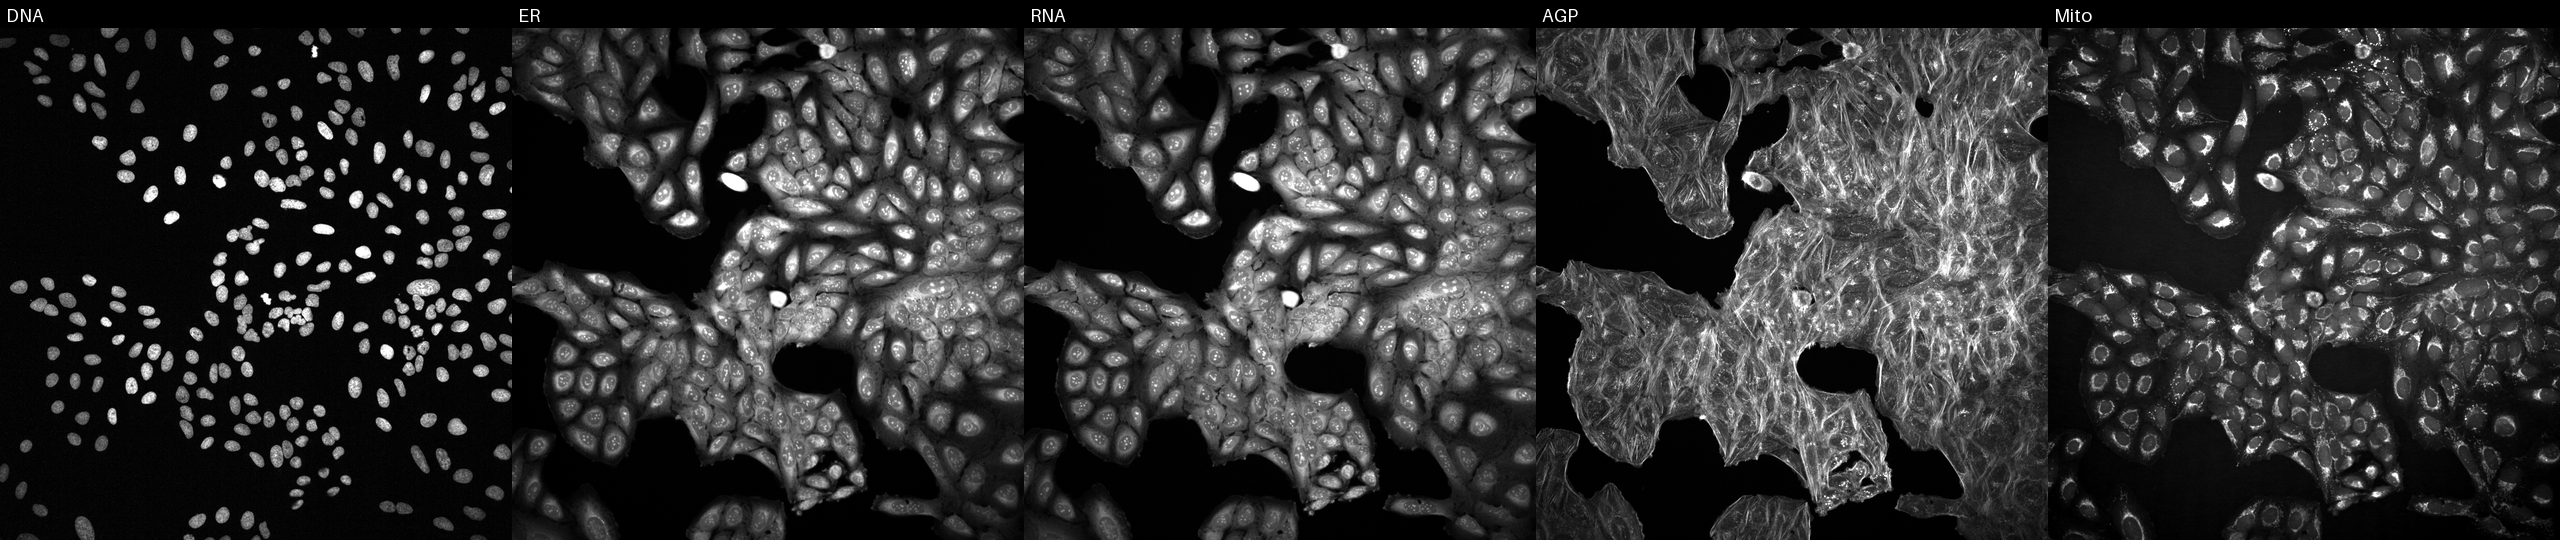
This image strip shows the five Cell Painting channels for a single field of U2OS cells perturbed with a small-molecule compound (InChIKey XCKCTIFOYDKJIV-UHFFFAOYSA-N). From left to right: DNA, ER, RNA, AGP, and Mito.